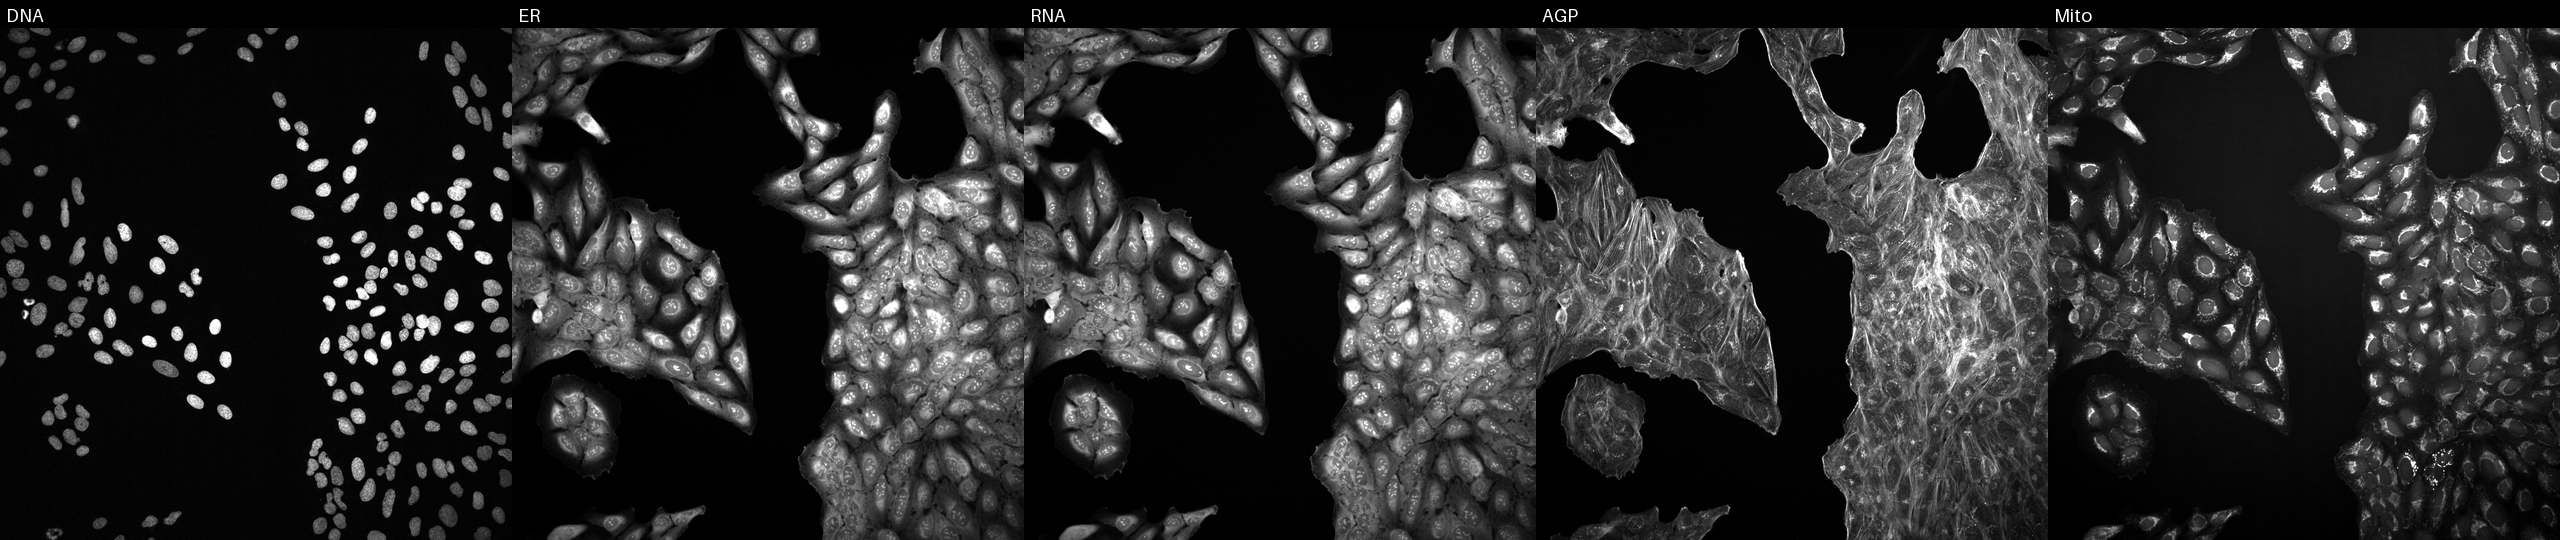
U2OS cells, Cell Painting assay, exposed to DMSO alone as a negative control. Channels (left→right): DNA, ER, RNA, AGP, and Mito. Each panel is percentile-stretched 16-bit fluorescence.